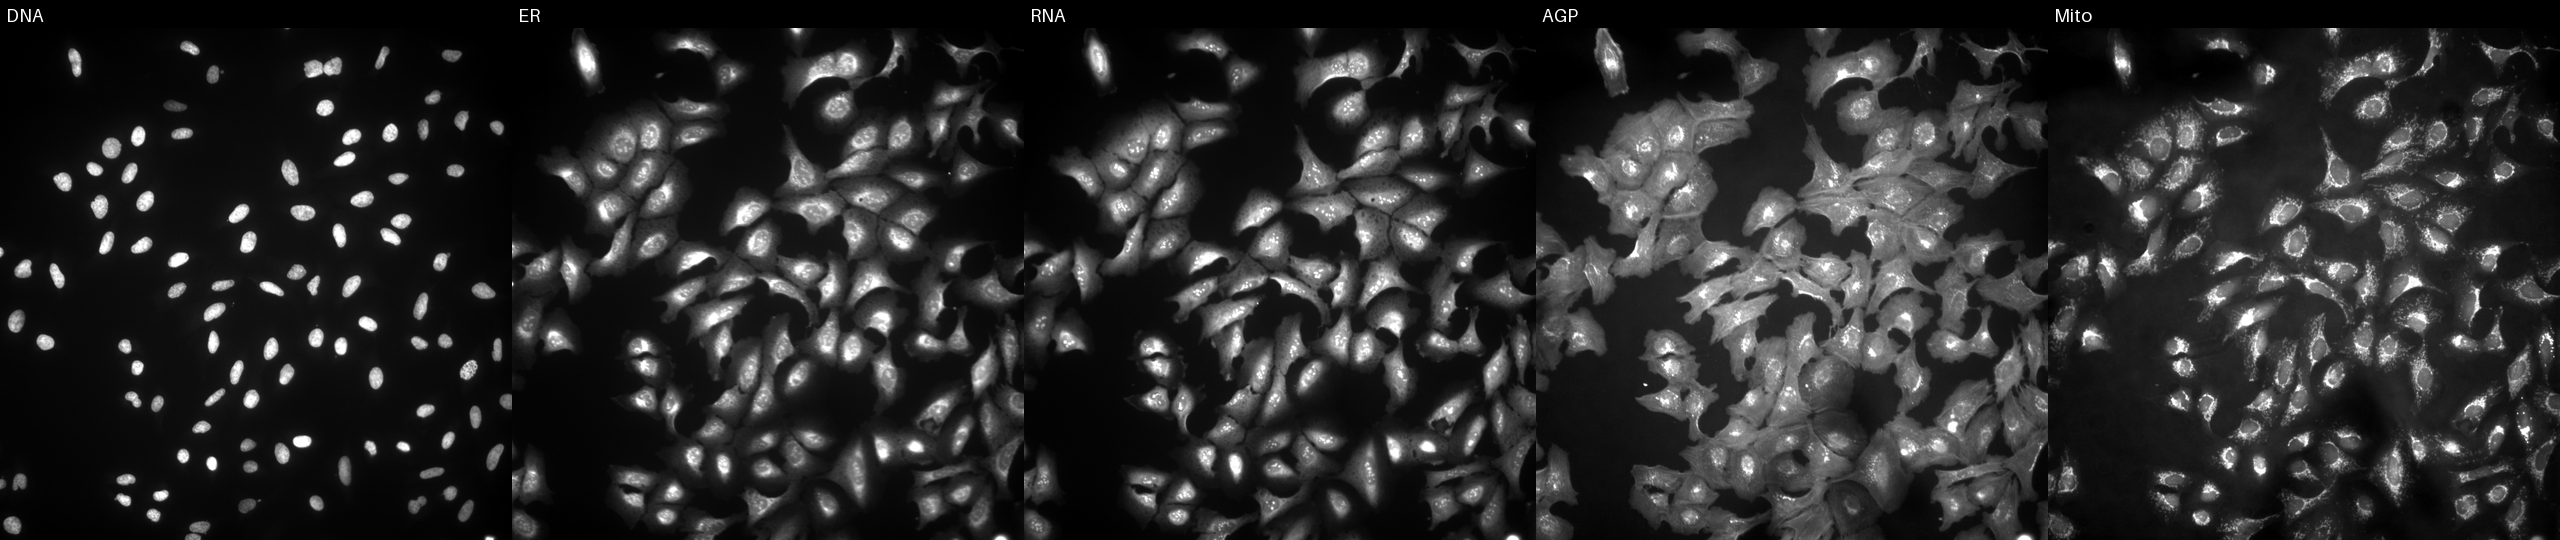
U2OS cells, Cell Painting assay, expressing eGFP (ORF positive control). Channels (left→right): Hoechst 33342, concanavalin A, SYTO 14, phalloidin and WGA, MitoTracker. Each panel is percentile-stretched 16-bit fluorescence. Source 4, plate BR00123506, well O19.